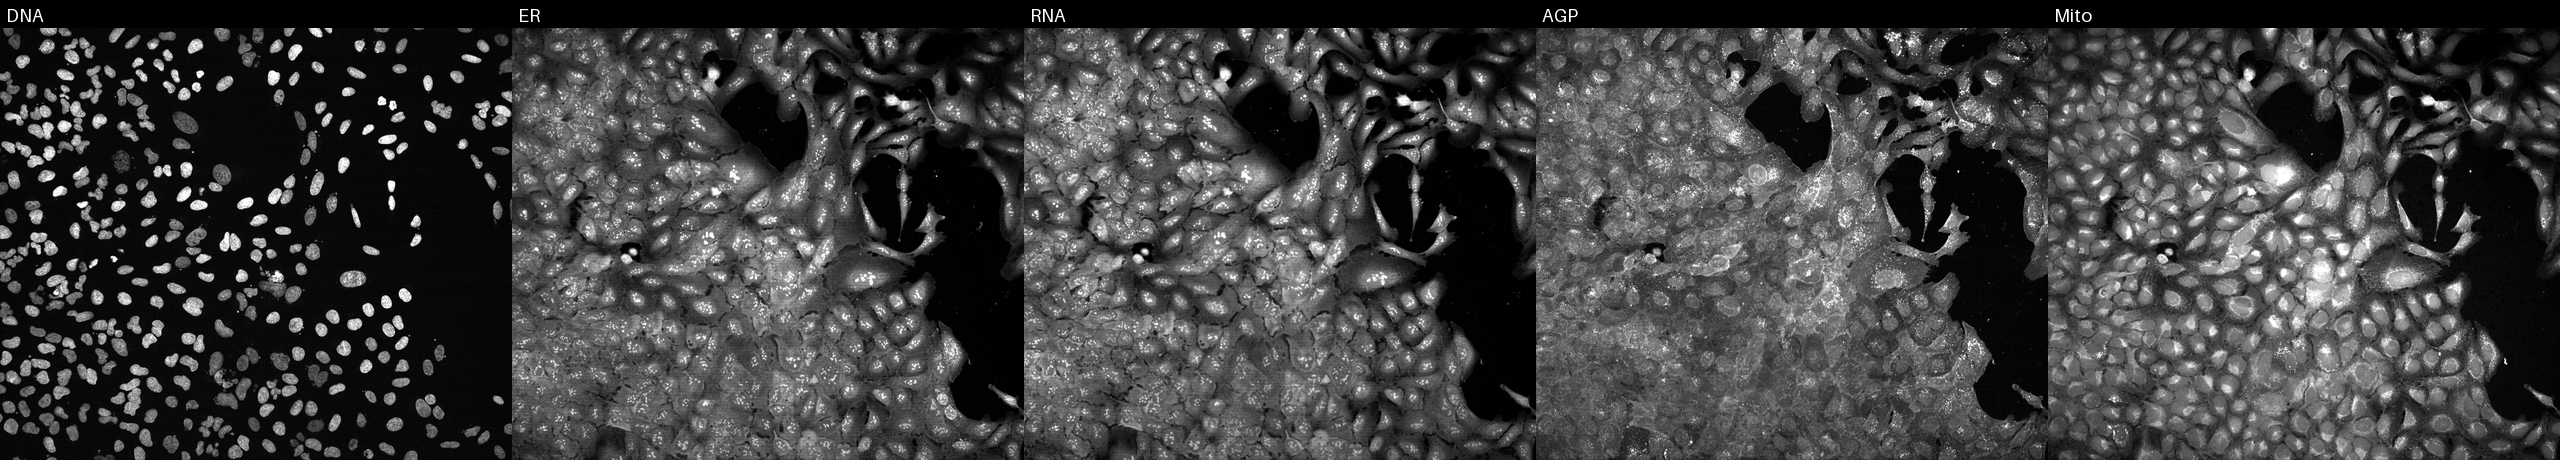
Five-channel Cell Painting image of U2OS cells CRISPR-edited to disrupt GFRA3. Channels (left→right): DNA (nuclei); ER (endoplasmic reticulum); RNA (nucleoli and cytoplasmic RNA); AGP (actin cytoskeleton, Golgi, and plasma membrane); Mito (mitochondria).